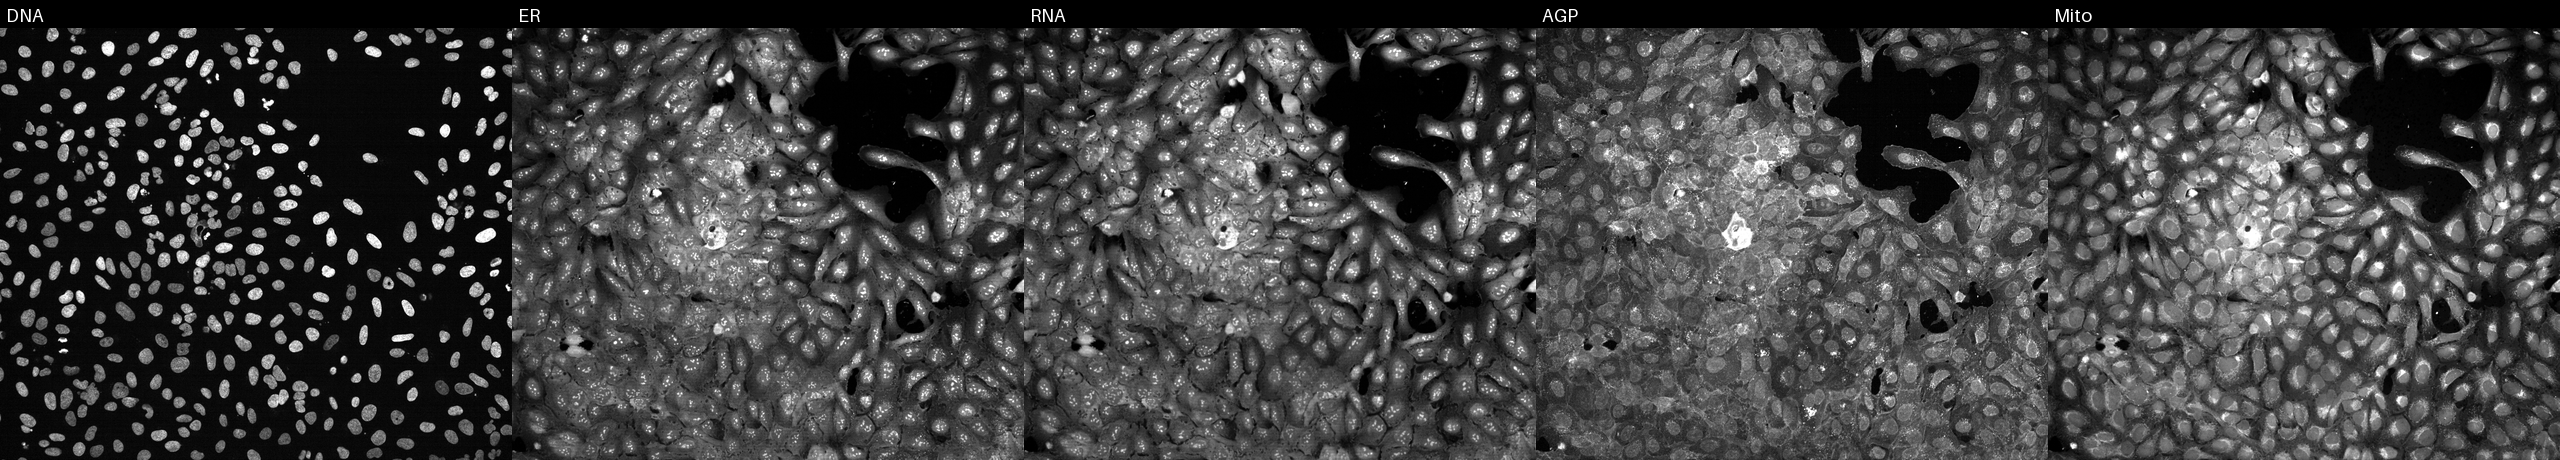
Panels show, left to right, Hoechst 33342, concanavalin A, SYTO 14, phalloidin and WGA, MitoTracker. U2OS osteosarcoma cells following CRISPR knockout of FUT9. Cell Painting assay, JUMP-CP dataset. Source 13, plate CP-CC9-R1-02, well A11.